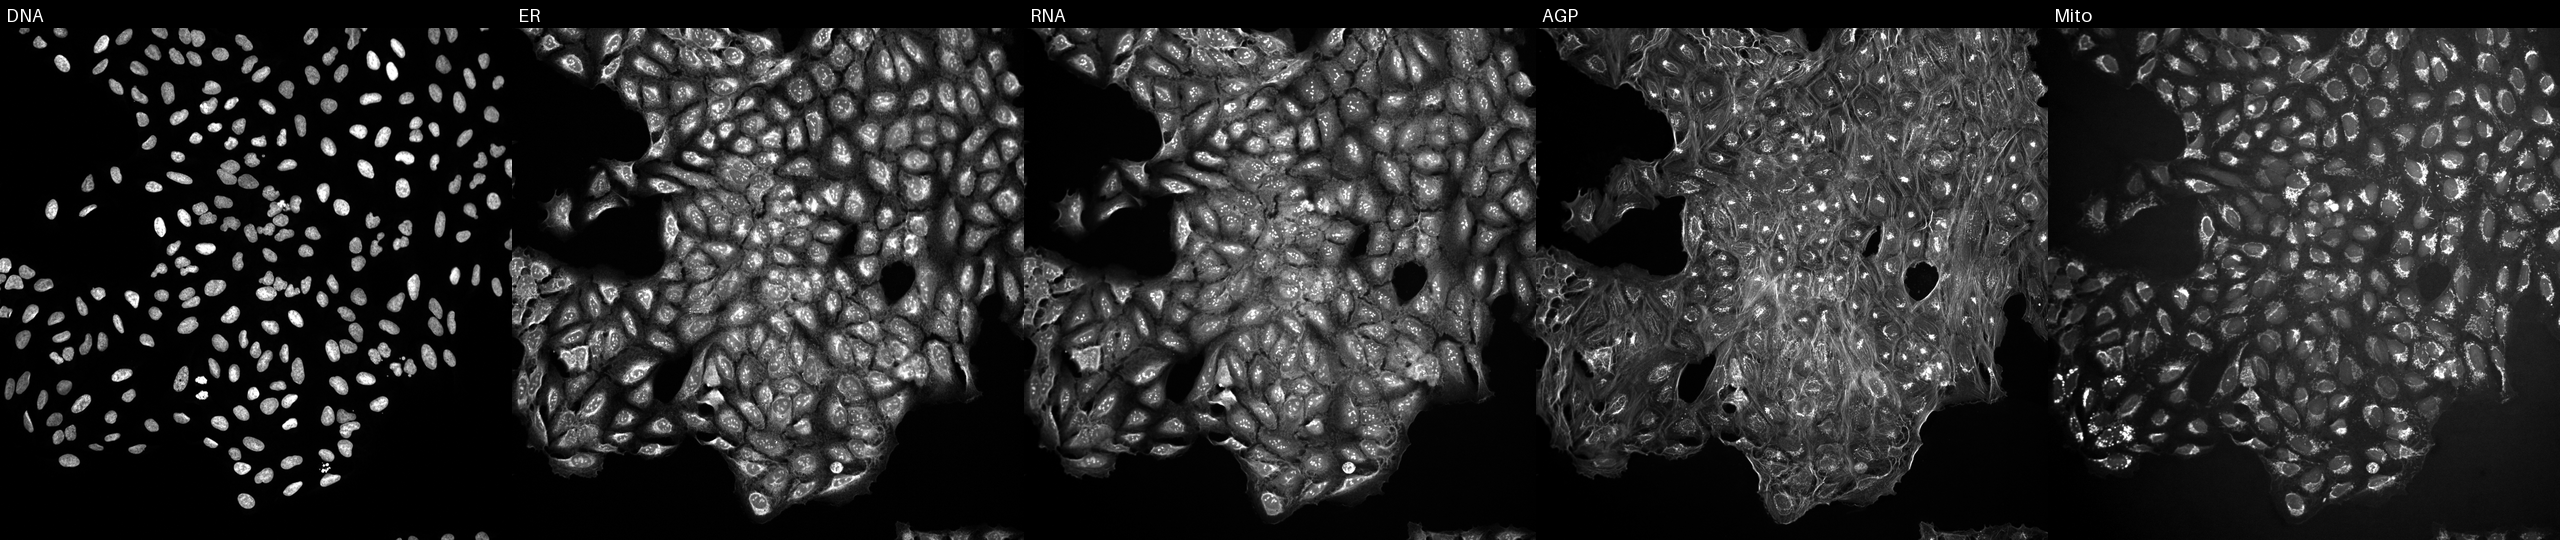
Five-channel Cell Painting image of U2OS cells untreated (empty-well control) (JUMP id JCP2022_999999). The five panels, left to right, show DNA (nuclei); ER (endoplasmic reticulum); RNA (nucleoli and cytoplasmic RNA); AGP (actin cytoskeleton, Golgi, and plasma membrane); Mito (mitochondria).